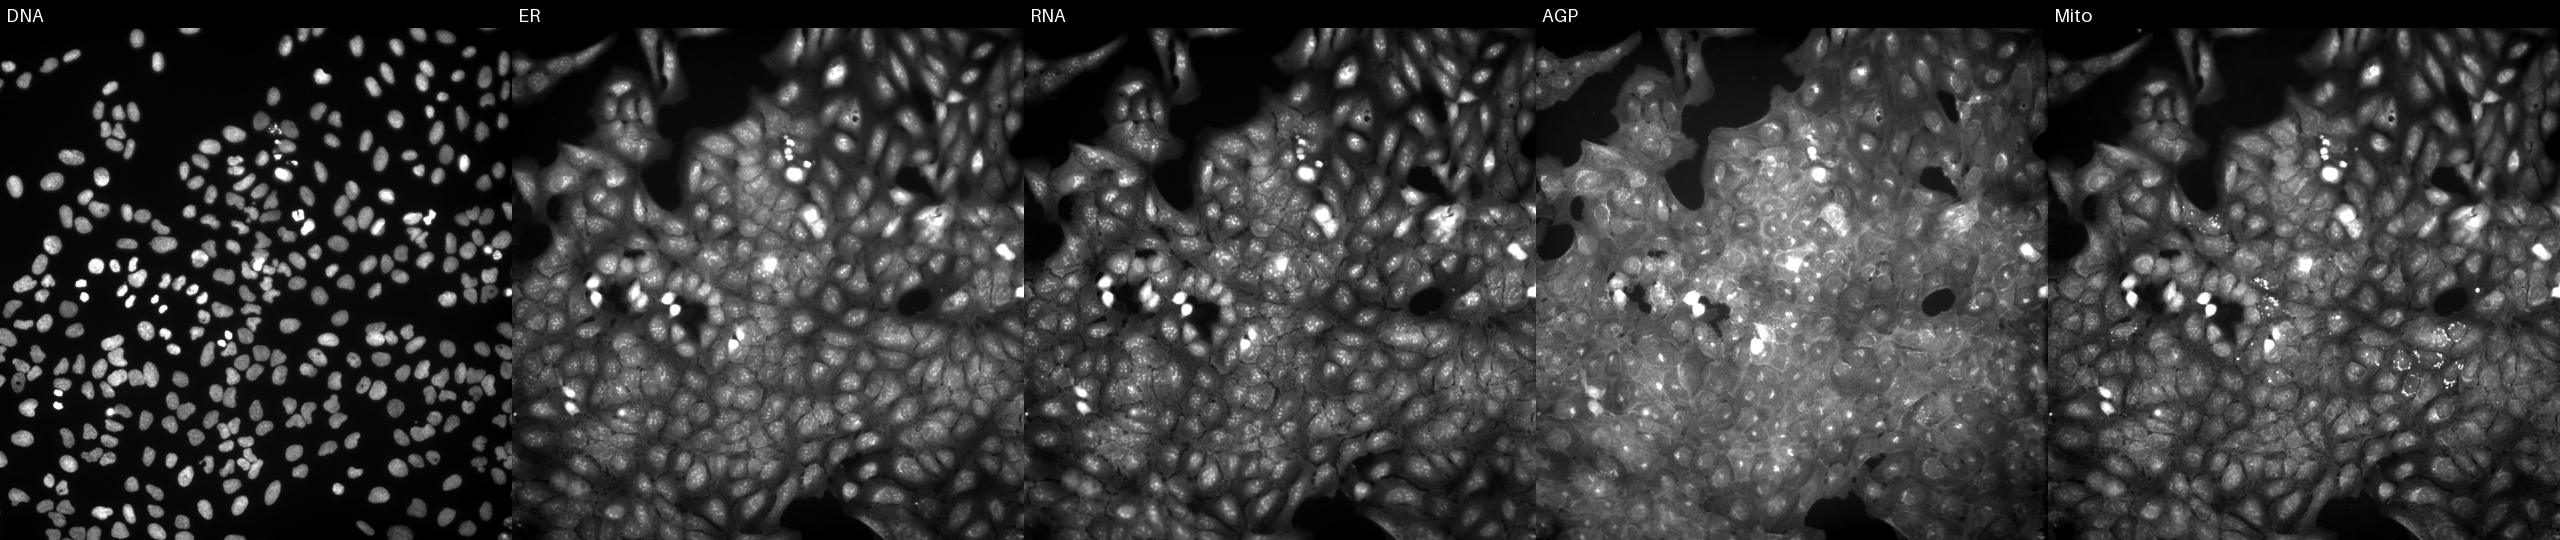
Five-channel Cell Painting image of U2OS cells perturbed with a small-molecule compound (InChIKey PFRXJEDCOMKDBZ-UHFFFAOYSA-N). The five panels, left to right, show DNA, ER, RNA, AGP, and Mito.